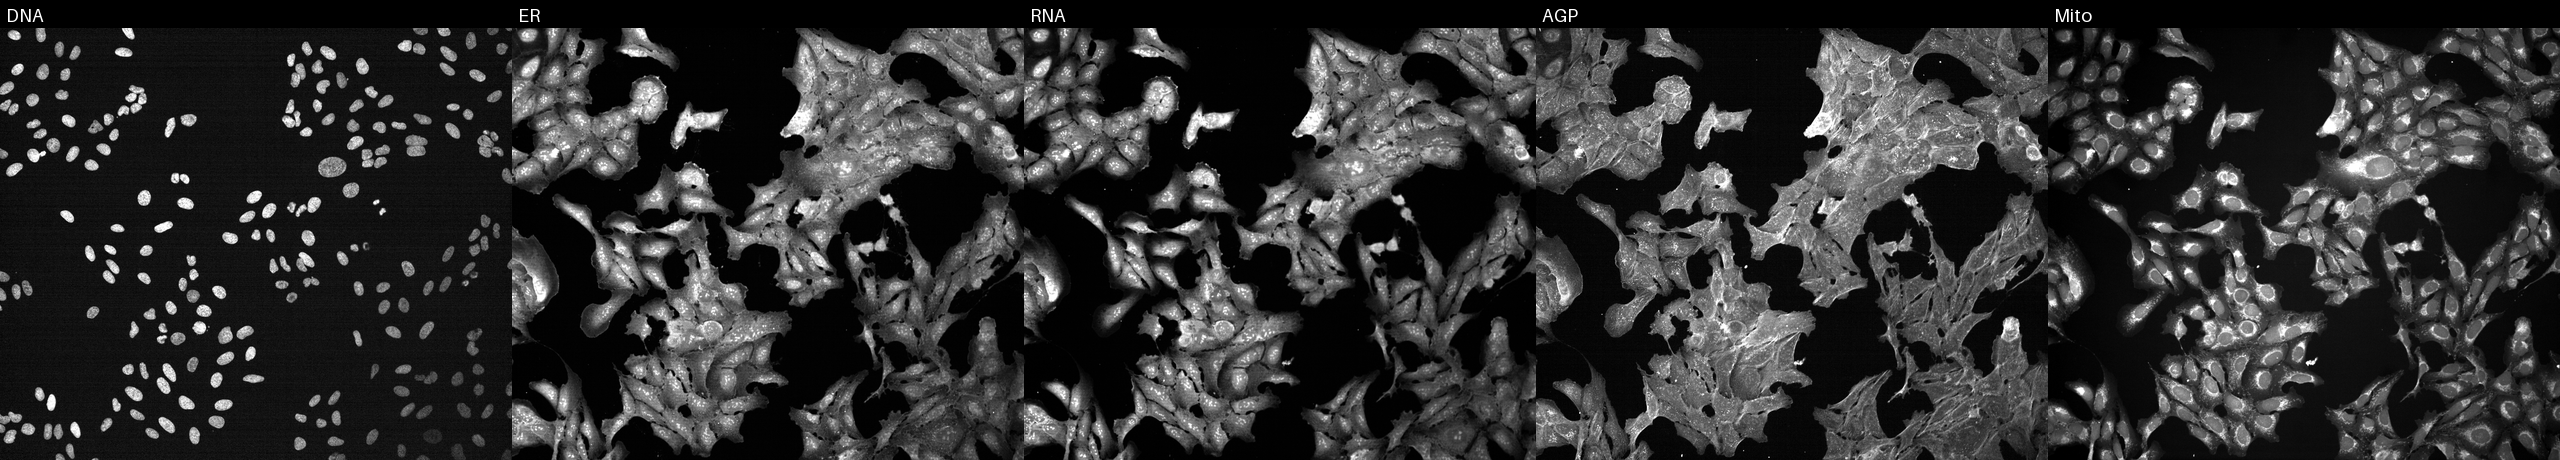
The five panels, left to right, show DNA (nuclei); ER (endoplasmic reticulum); RNA (nucleoli and cytoplasmic RNA); AGP (actin cytoskeleton, Golgi, and plasma membrane); Mito (mitochondria). U2OS osteosarcoma cells exposed to a small-molecule compound (InChIKey LPGBXHWIQNZEJB-UHFFFAOYSA-N) [SMILES: Cc1ccc(-c2ccc(F)cc2COc2ccc(CCC(=O)O)cc2)cc1]. Cell Painting assay, JUMP-CP dataset. Source 7, plate CP3-SC1-25, well J21.